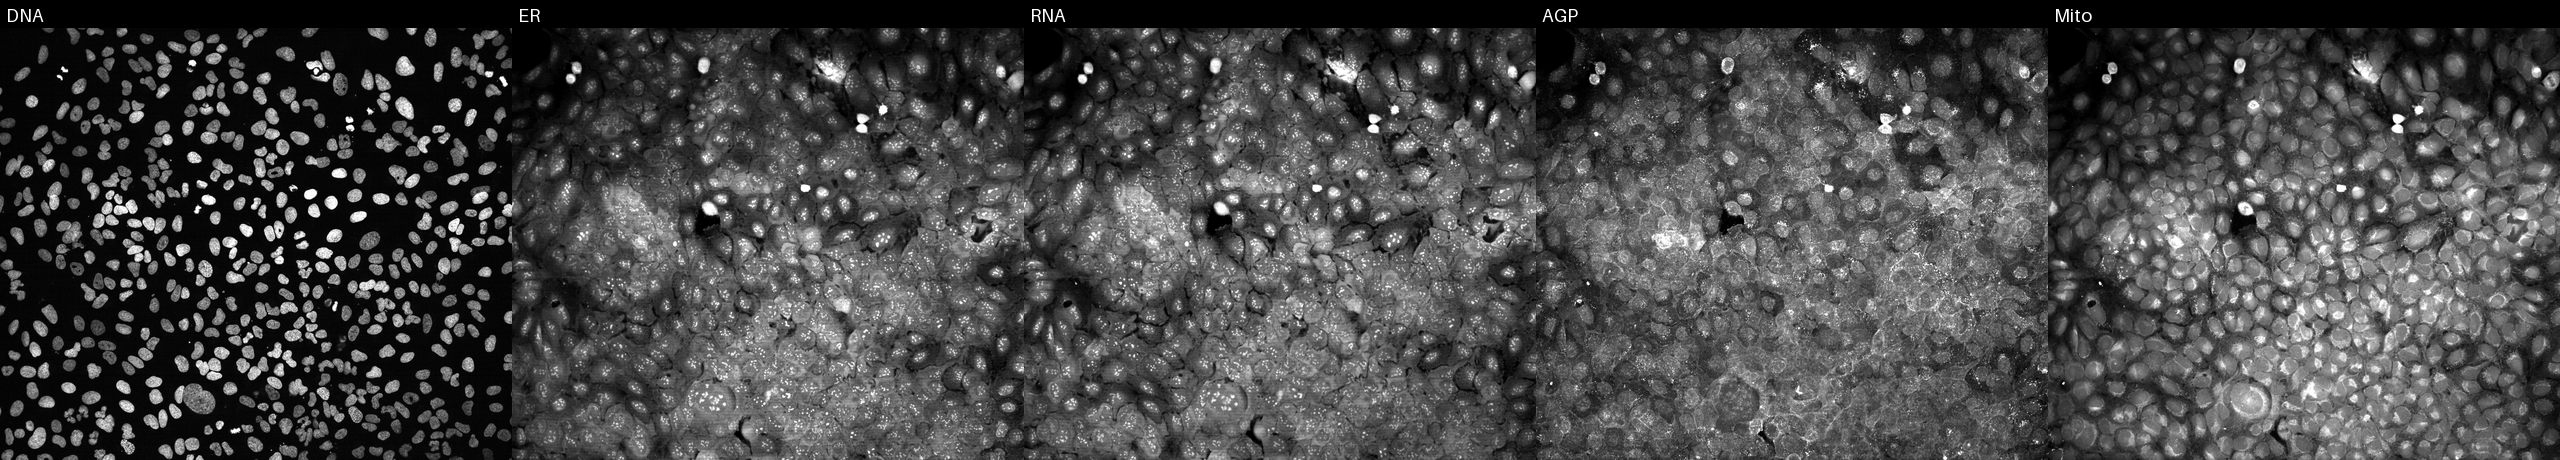
High-content fluorescence microscopy (Cell Painting). Cell line: U2OS. Perturbation: with KIF13B knocked out by CRISPR. Panels show, left to right, Hoechst 33342, concanavalin A, SYTO 14, phalloidin and WGA, MitoTracker.